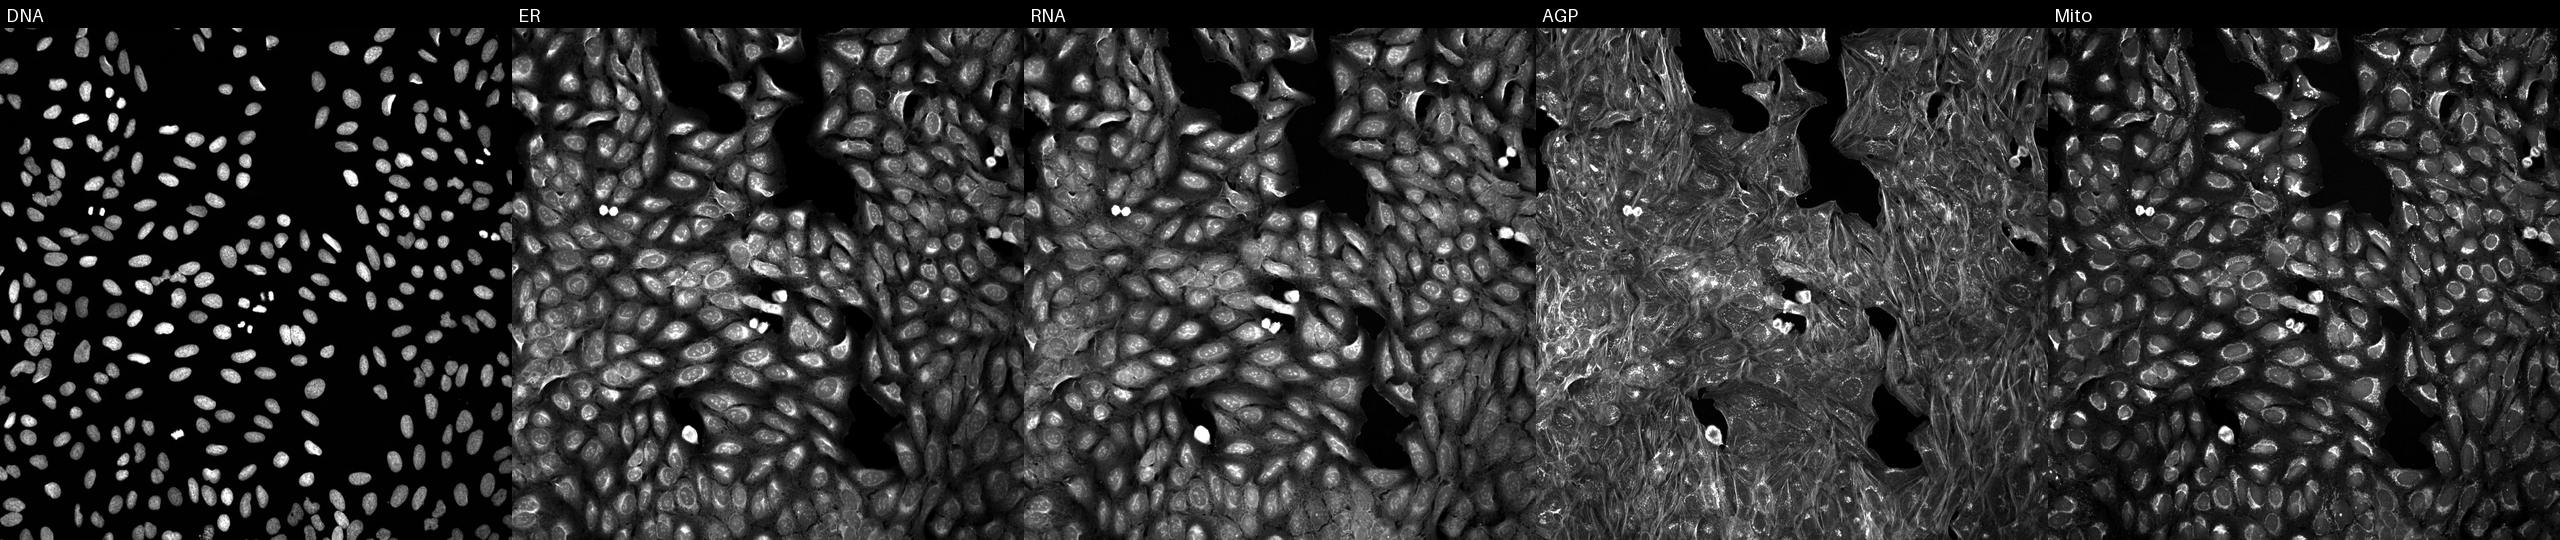
JUMP Cell Painting — TARGET2 plate. U2OS cells treated with DMSO vehicle only (negative control). From left to right: DNA (nuclei); ER (endoplasmic reticulum); RNA (nucleoli and cytoplasmic RNA); AGP (actin cytoskeleton, Golgi, and plasma membrane); Mito (mitochondria).